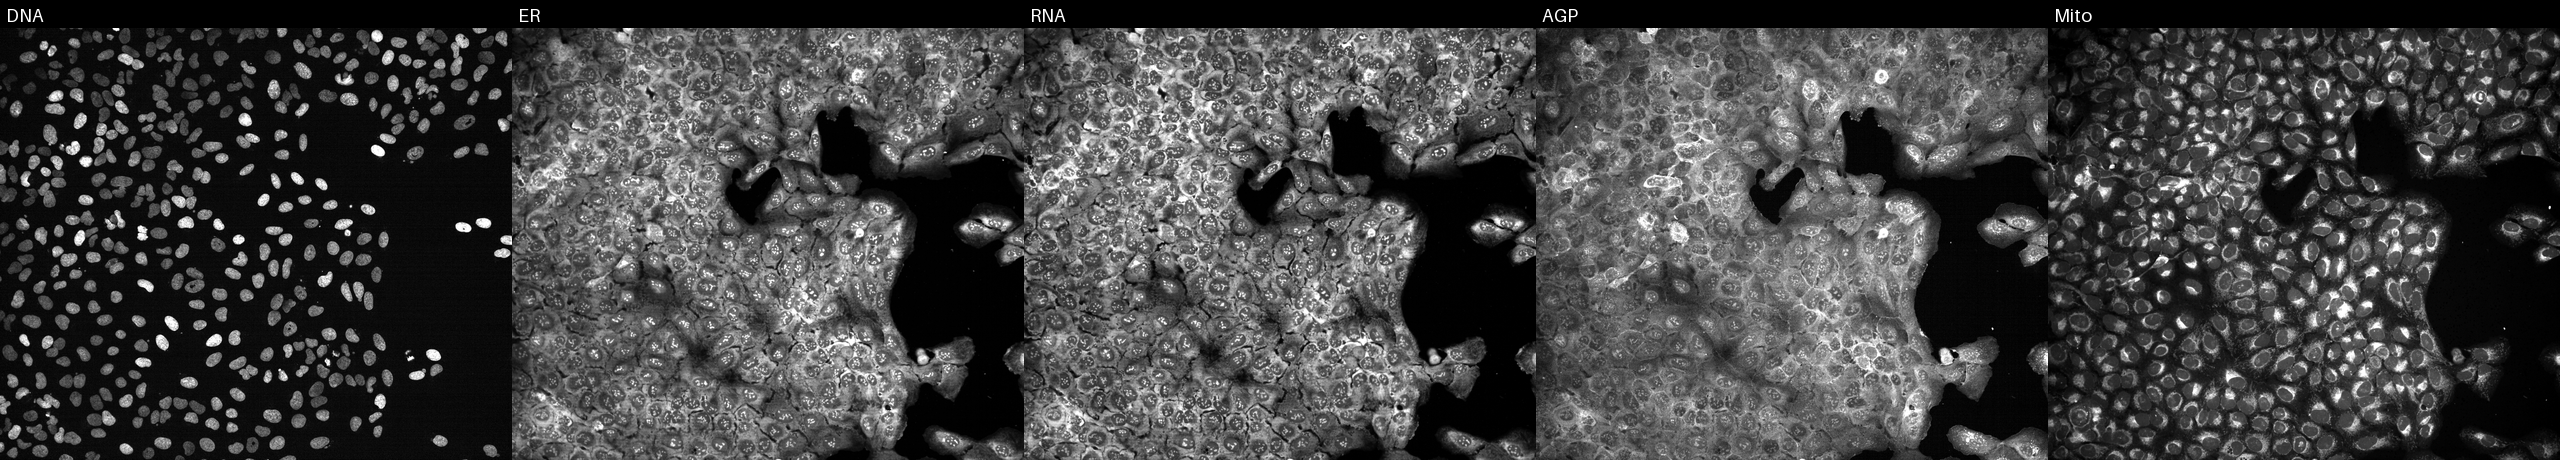
Channels (left→right): DNA, ER, RNA, AGP, and Mito. U2OS osteosarcoma cells CRISPR-edited to disrupt SPATA5. Cell Painting assay, JUMP-CP dataset.